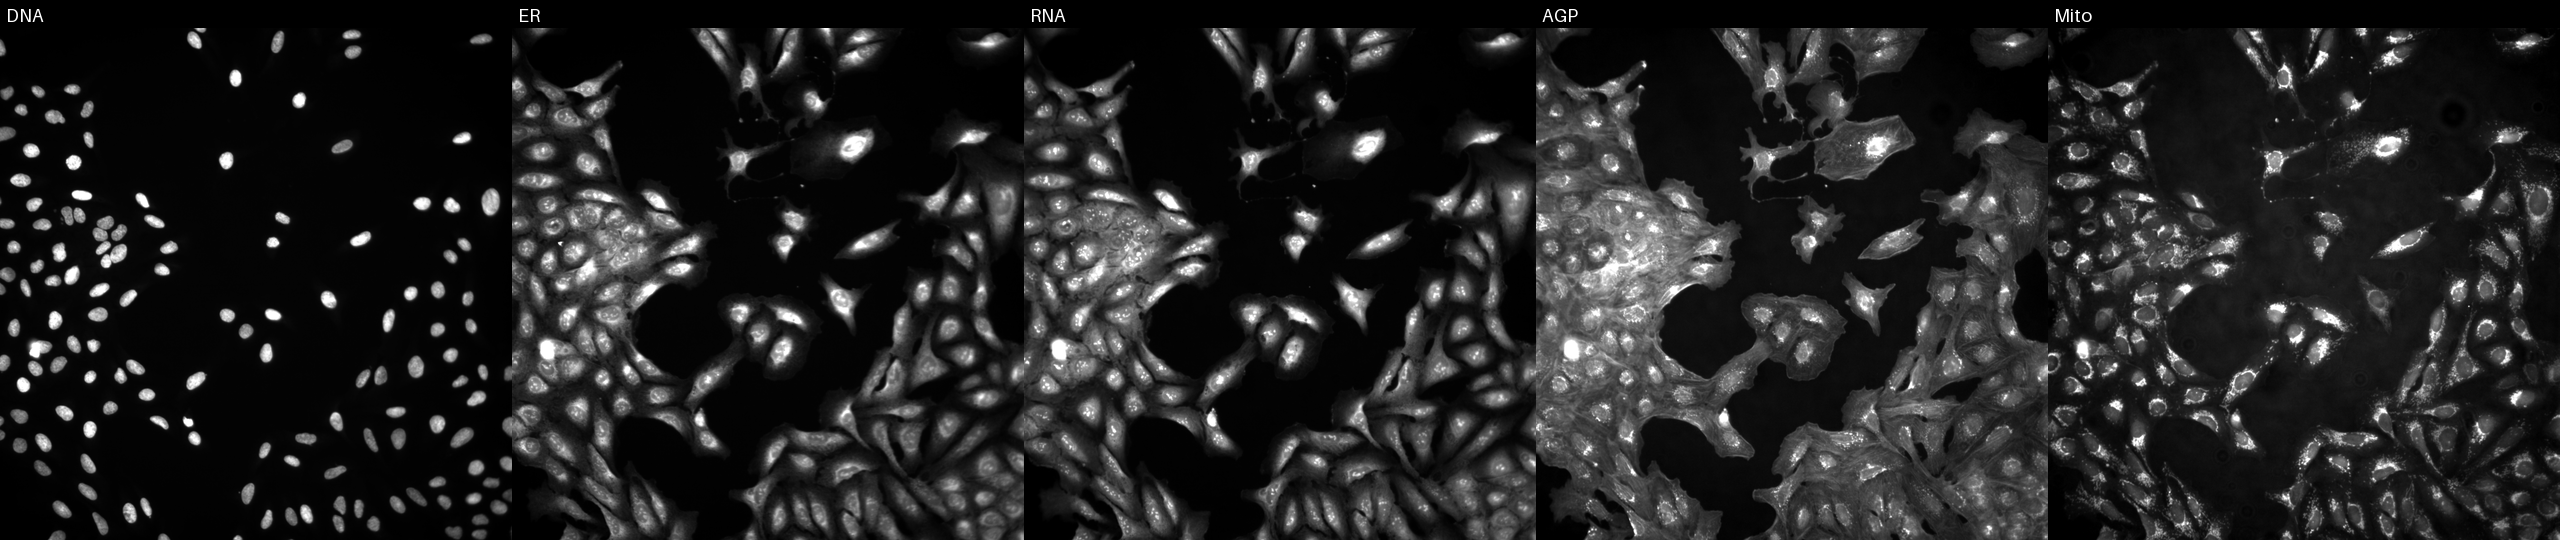
JUMP Cell Painting — ORF plate. U2OS cells untreated (empty-well control). Panels show, left to right, Hoechst 33342, concanavalin A, SYTO 14, phalloidin and WGA, MitoTracker.